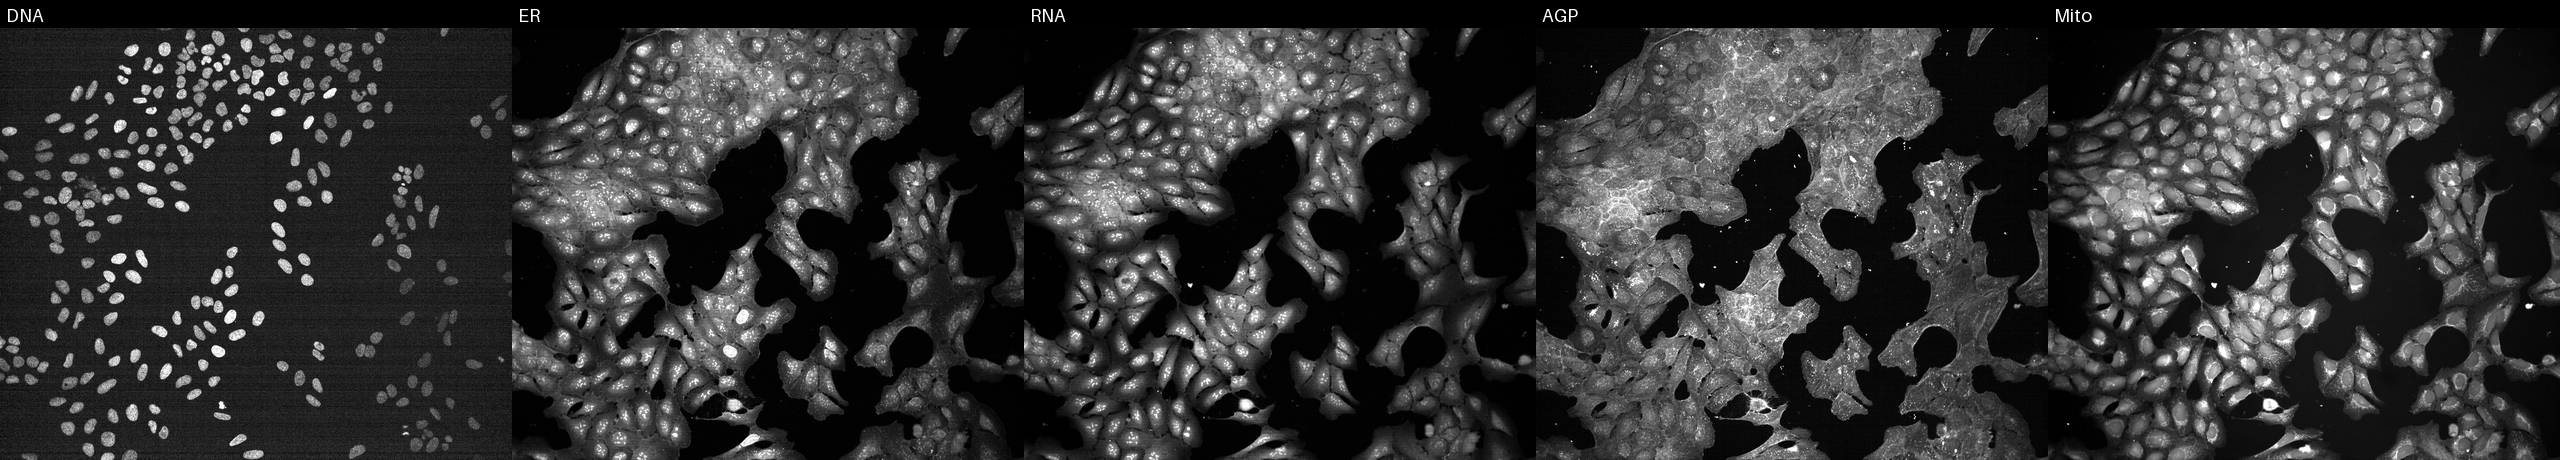
U2OS cells, Cell Painting assay, perturbed with a small-molecule compound. From left to right: DNA (nuclei); ER (endoplasmic reticulum); RNA (nucleoli and cytoplasmic RNA); AGP (actin cytoskeleton, Golgi, and plasma membrane); Mito (mitochondria). Each panel is percentile-stretched 16-bit fluorescence. Source 7, plate CP1-SC1-25, well I21.